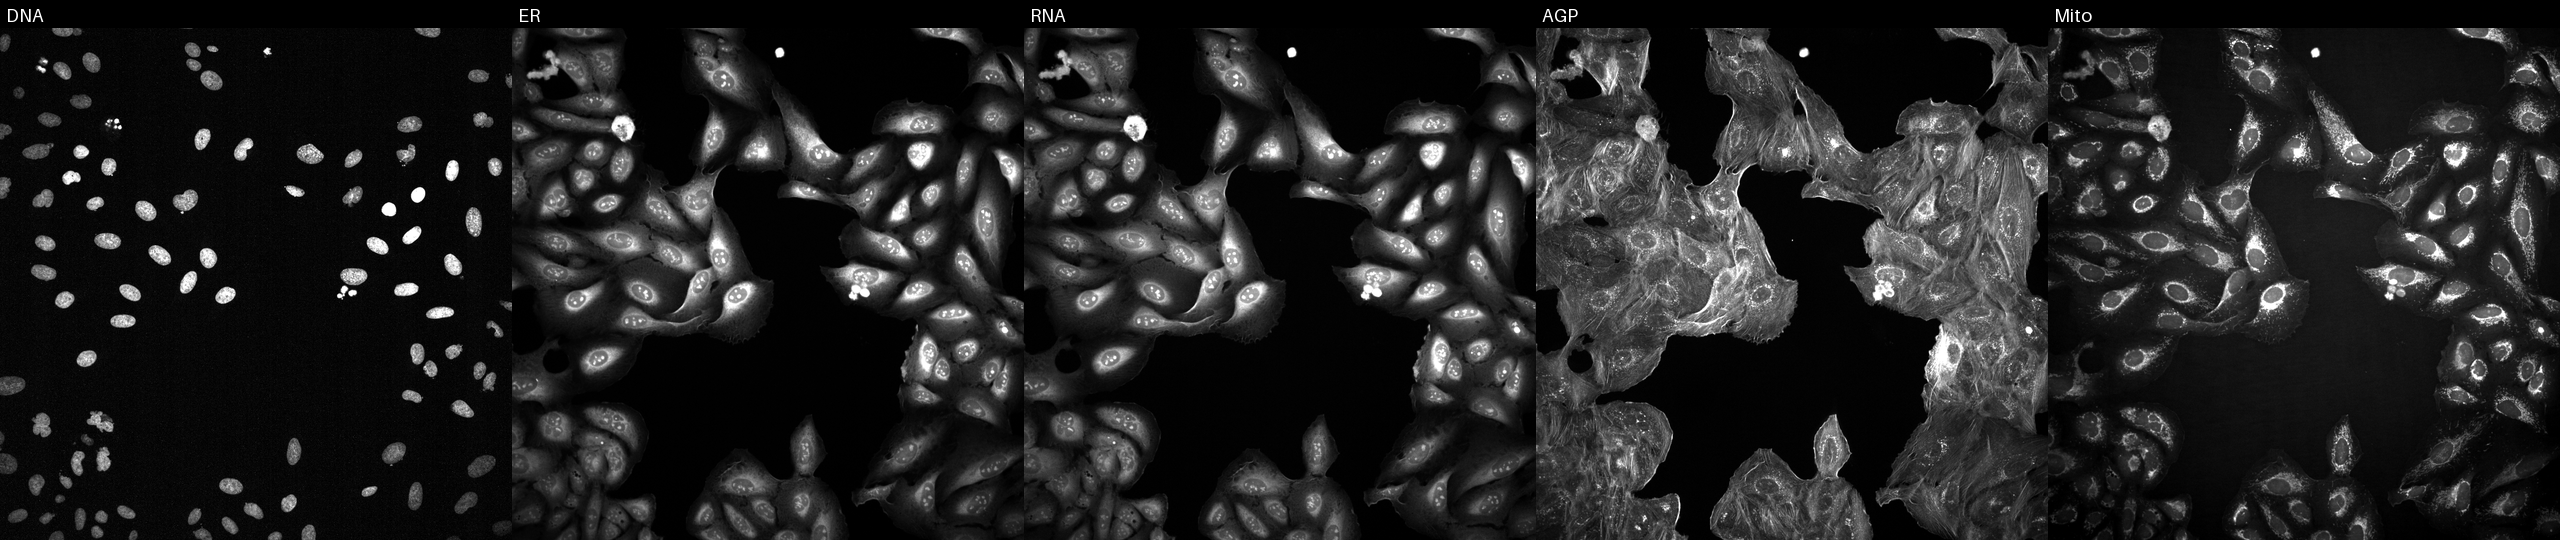
JUMP Cell Painting — TARGET2 plate. U2OS cells exposed to a small-molecule compound [SMILES: N=c1[nH]c(F)nc2c1ncn2C1OC(CO[PH](=O)(=O)O)C(O)C1O] (JUMP id JCP2022_009886). From left to right: Hoechst 33342, concanavalin A, SYTO 14, phalloidin and WGA, MitoTracker. Source 2, plate 1053600674, well K05.